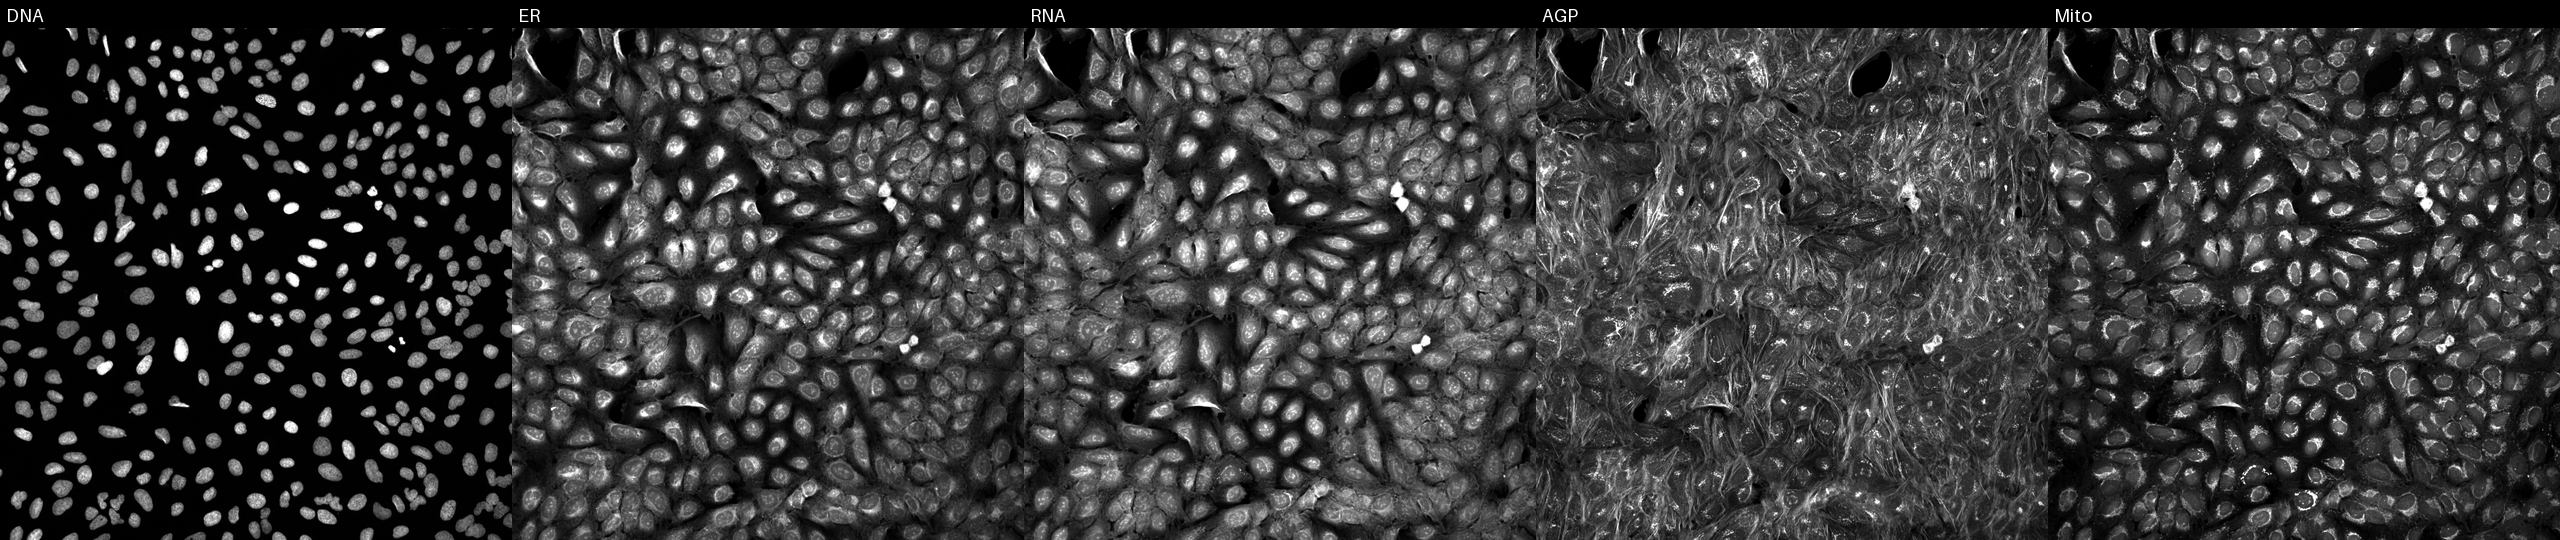
This image strip shows the five Cell Painting channels for a single field of U2OS cells treated with a small-molecule compound (InChIKey QIHBWVVVRYYYRO-UHFFFAOYSA-N) (JUMP id JCP2022_073628). Channels (left→right): DNA (nuclei); ER (endoplasmic reticulum); RNA (nucleoli and cytoplasmic RNA); AGP (actin cytoskeleton, Golgi, and plasma membrane); Mito (mitochondria).